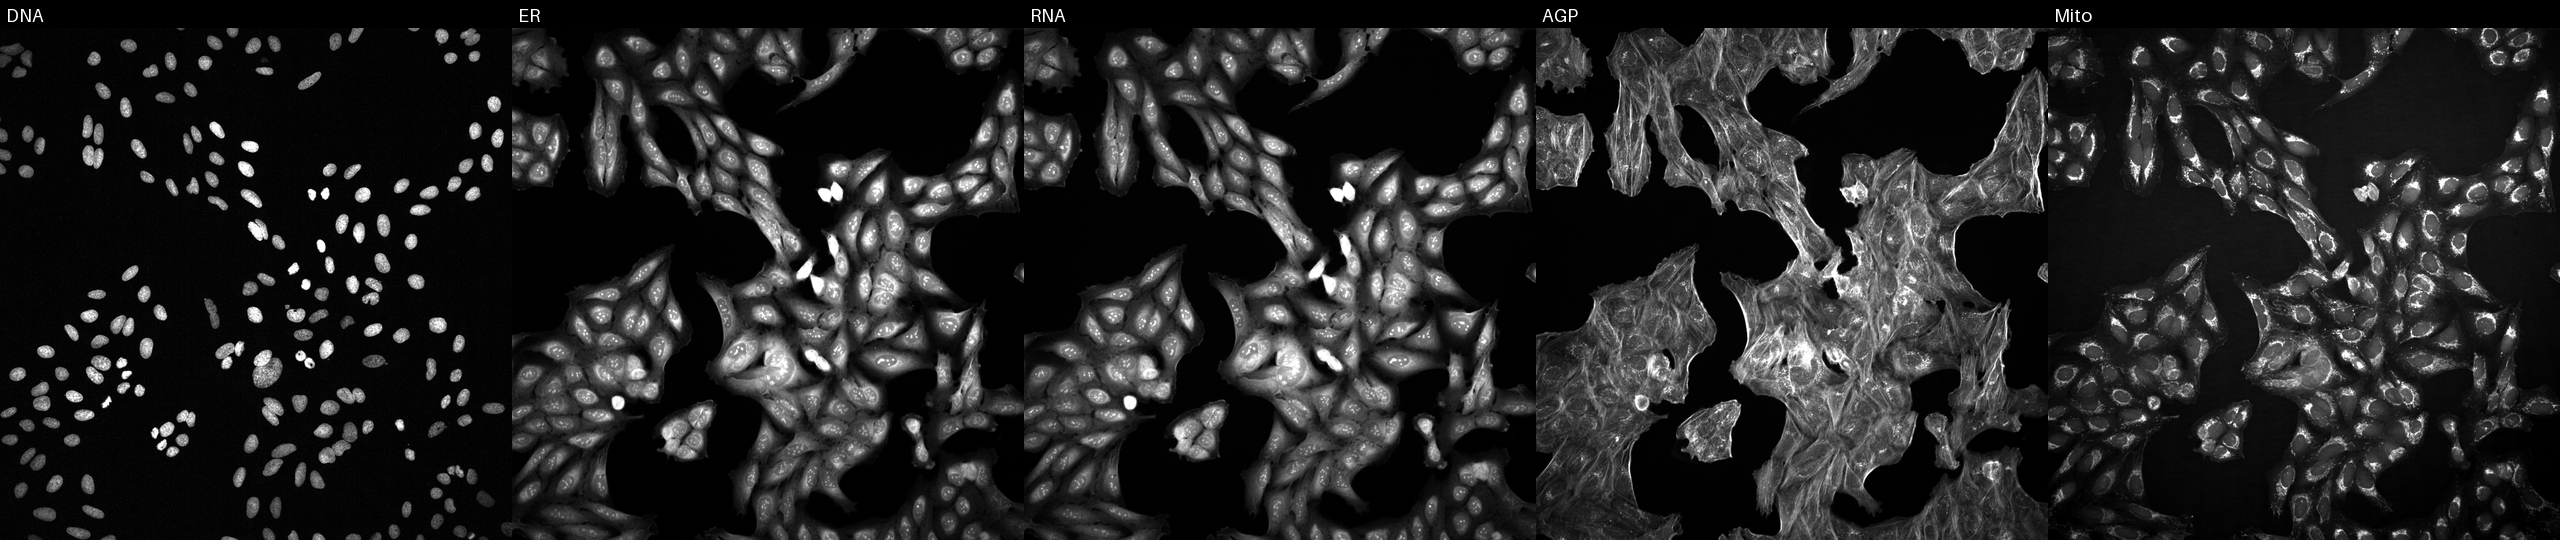
High-content fluorescence microscopy (Cell Painting). Cell line: U2OS. Perturbation: treated with a small-molecule compound (JUMP id JCP2022_033985). Channels (left→right): DNA, ER, RNA, AGP, and Mito.